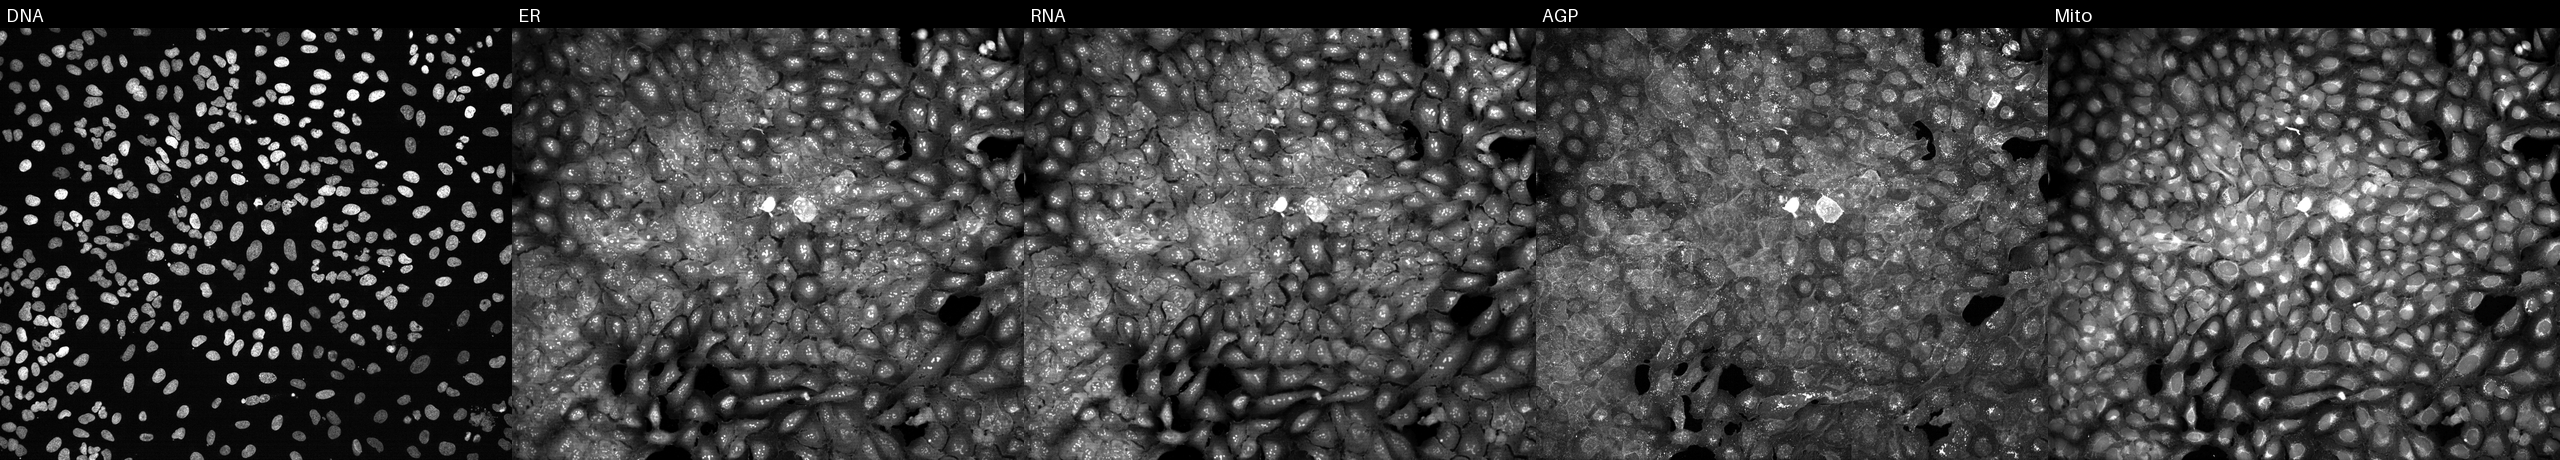
JUMP Cell Painting — CRISPR plate. U2OS cells with PRLR knocked out by CRISPR (JUMP id JCP2022_805545). Panels show, left to right, DNA, ER, RNA, AGP, and Mito.